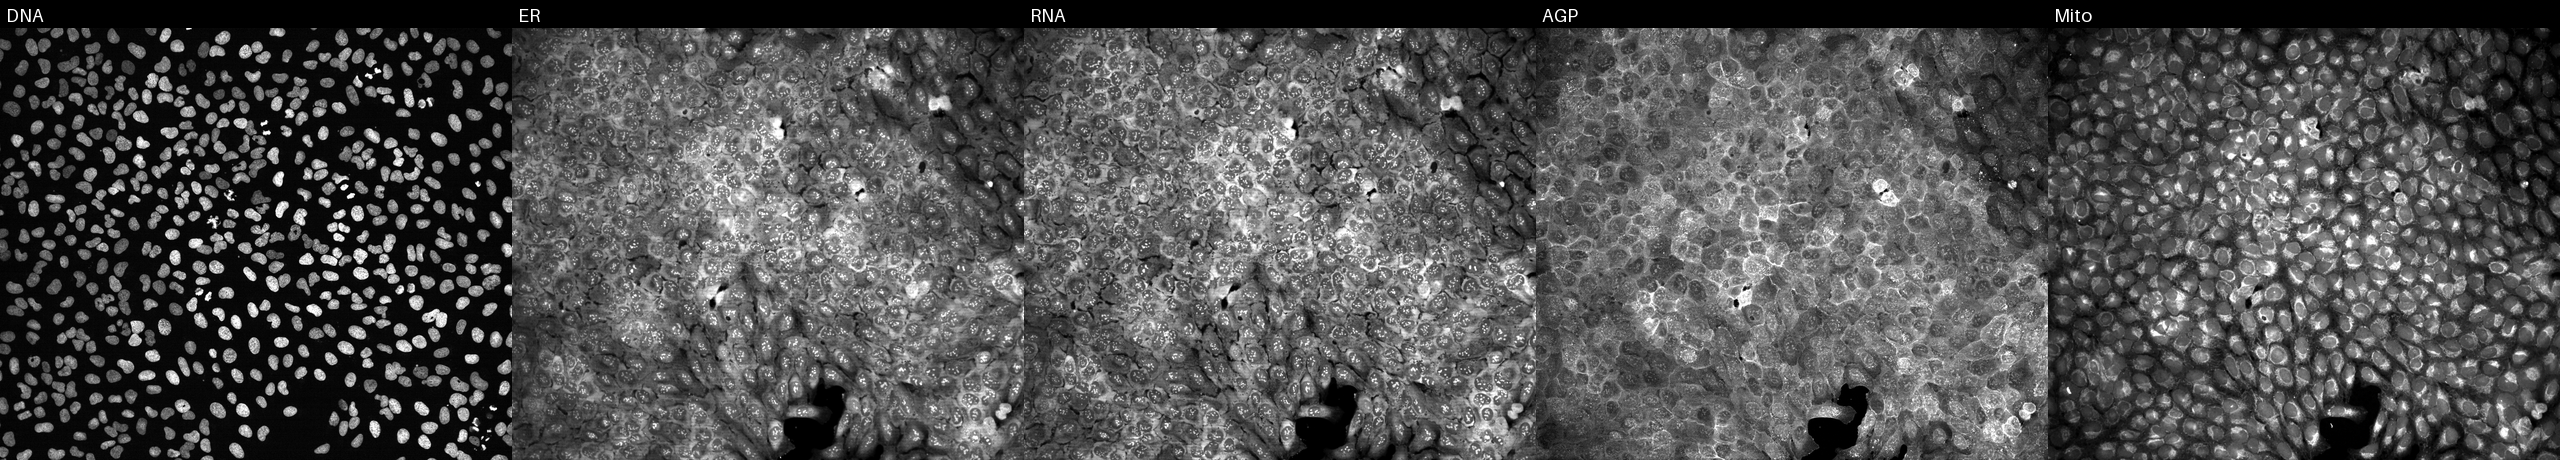
The five panels, left to right, show DNA, ER, RNA, AGP, and Mito. U2OS osteosarcoma cells CRISPR-edited to disrupt NQO2. Cell Painting assay, JUMP-CP dataset.